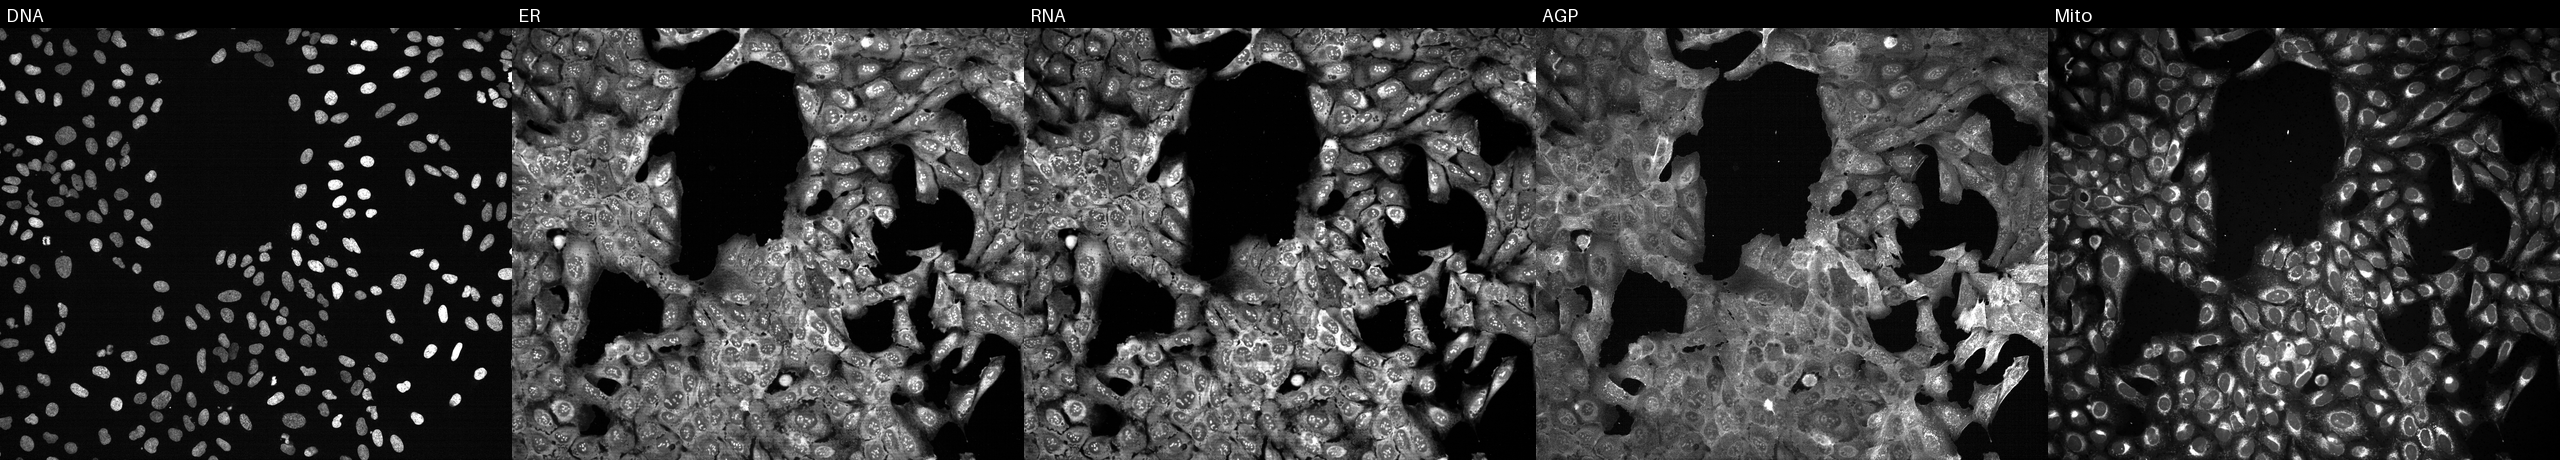
Five-channel Cell Painting image of U2OS cells with EBI3 knocked out by CRISPR. The five panels, left to right, show DNA, ER, RNA, AGP, and Mito. Source 13, plate CP-CC9-R2-02, well I04.